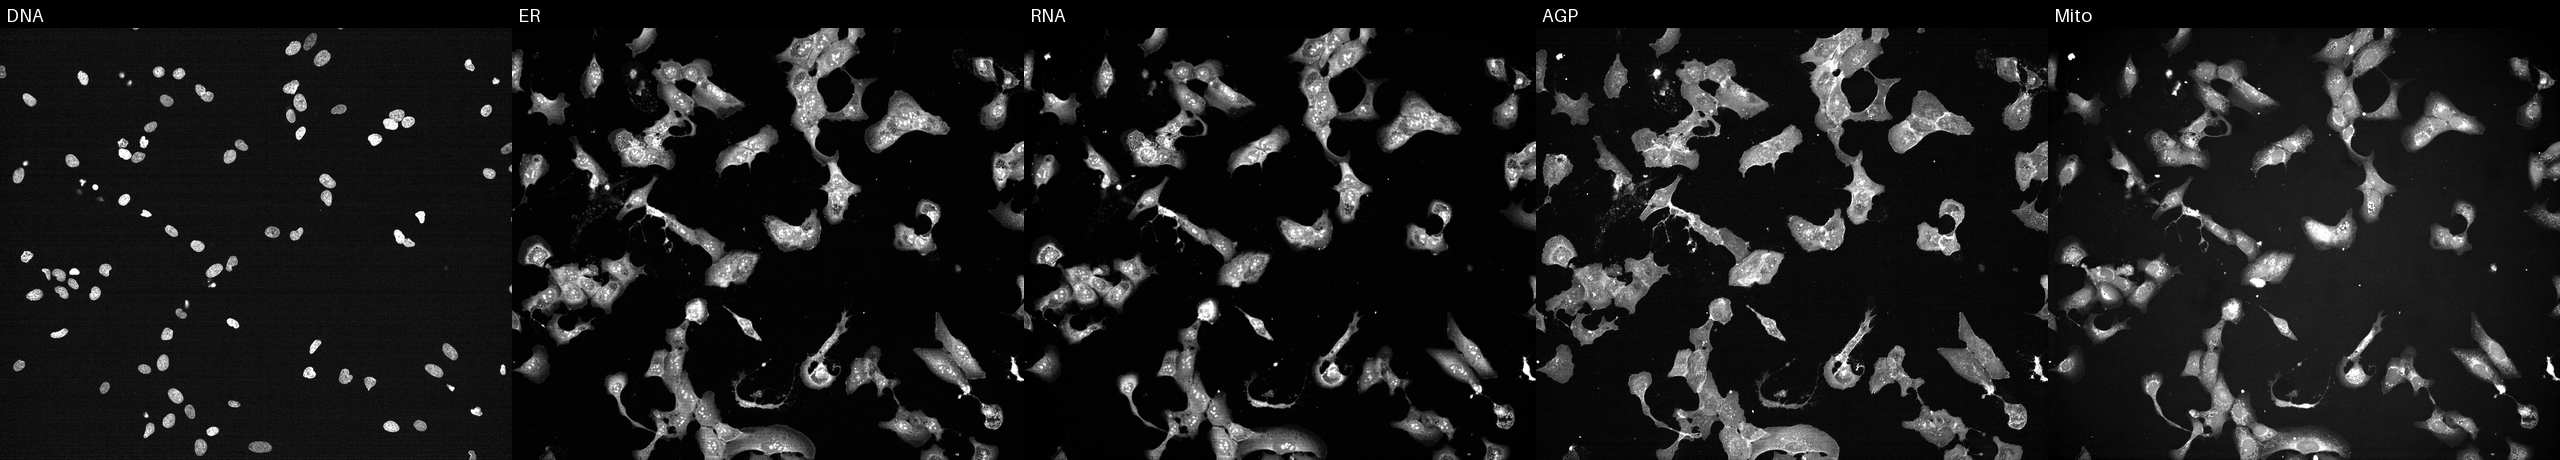
Channels (left→right): DNA, ER, RNA, AGP, and Mito. U2OS osteosarcoma cells treated with a small-molecule compound (JUMP id JCP2022_001890). Cell Painting assay, JUMP-CP dataset. Source 7, plate CP2-SC1-25, well B01.